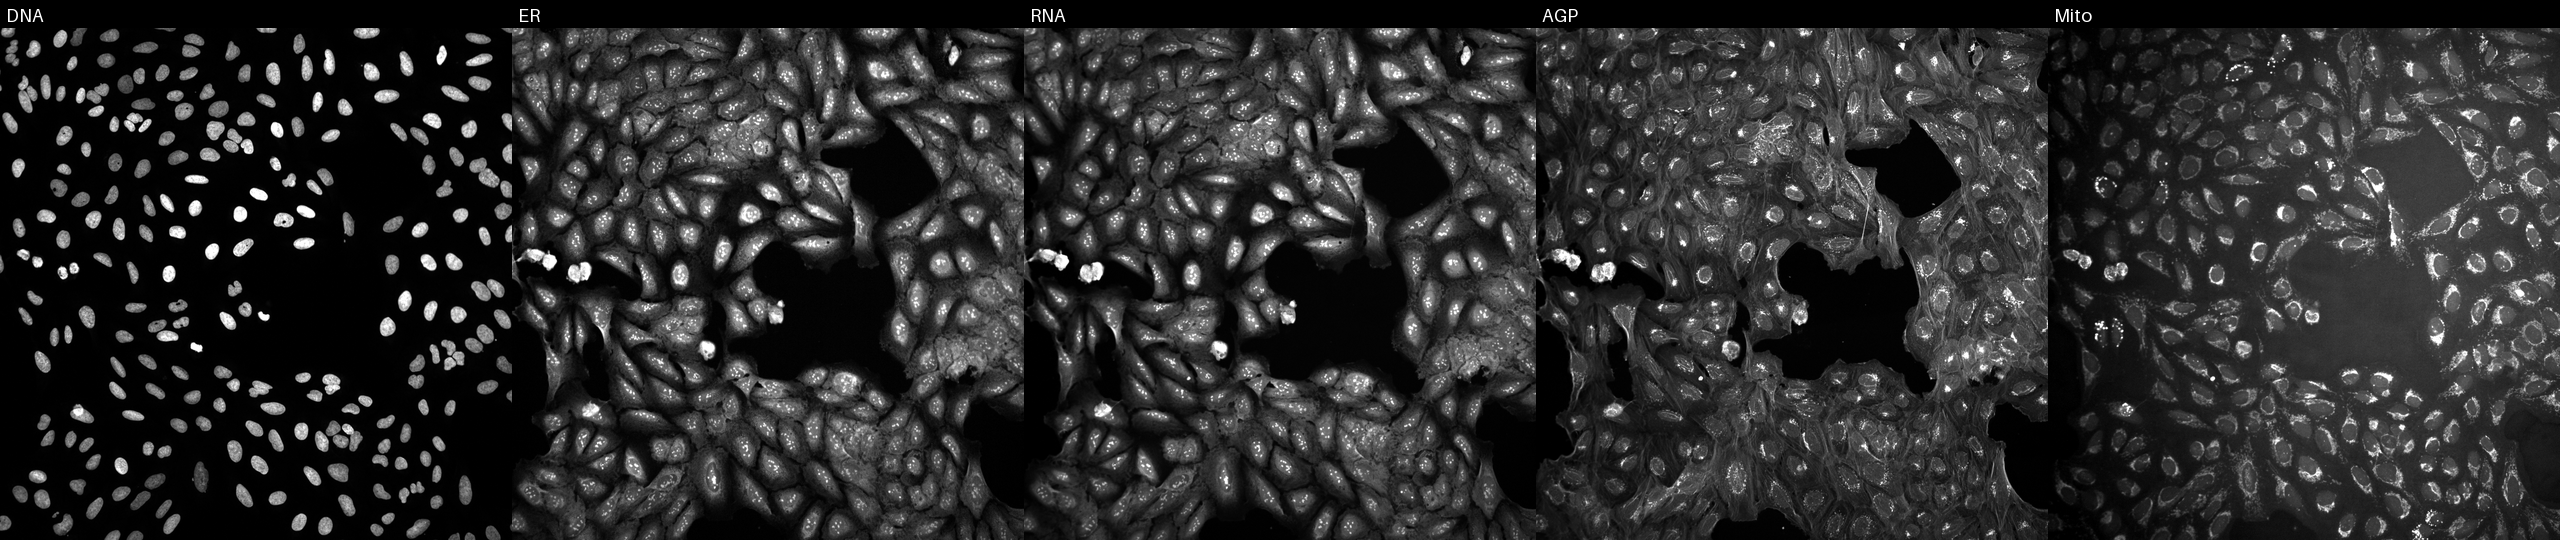
Five-channel Cell Painting image of U2OS cells treated with quinidine (positive-control compound) (JUMP id JCP2022_050797). Channels (left→right): Hoechst 33342, concanavalin A, SYTO 14, phalloidin and WGA, MitoTracker.